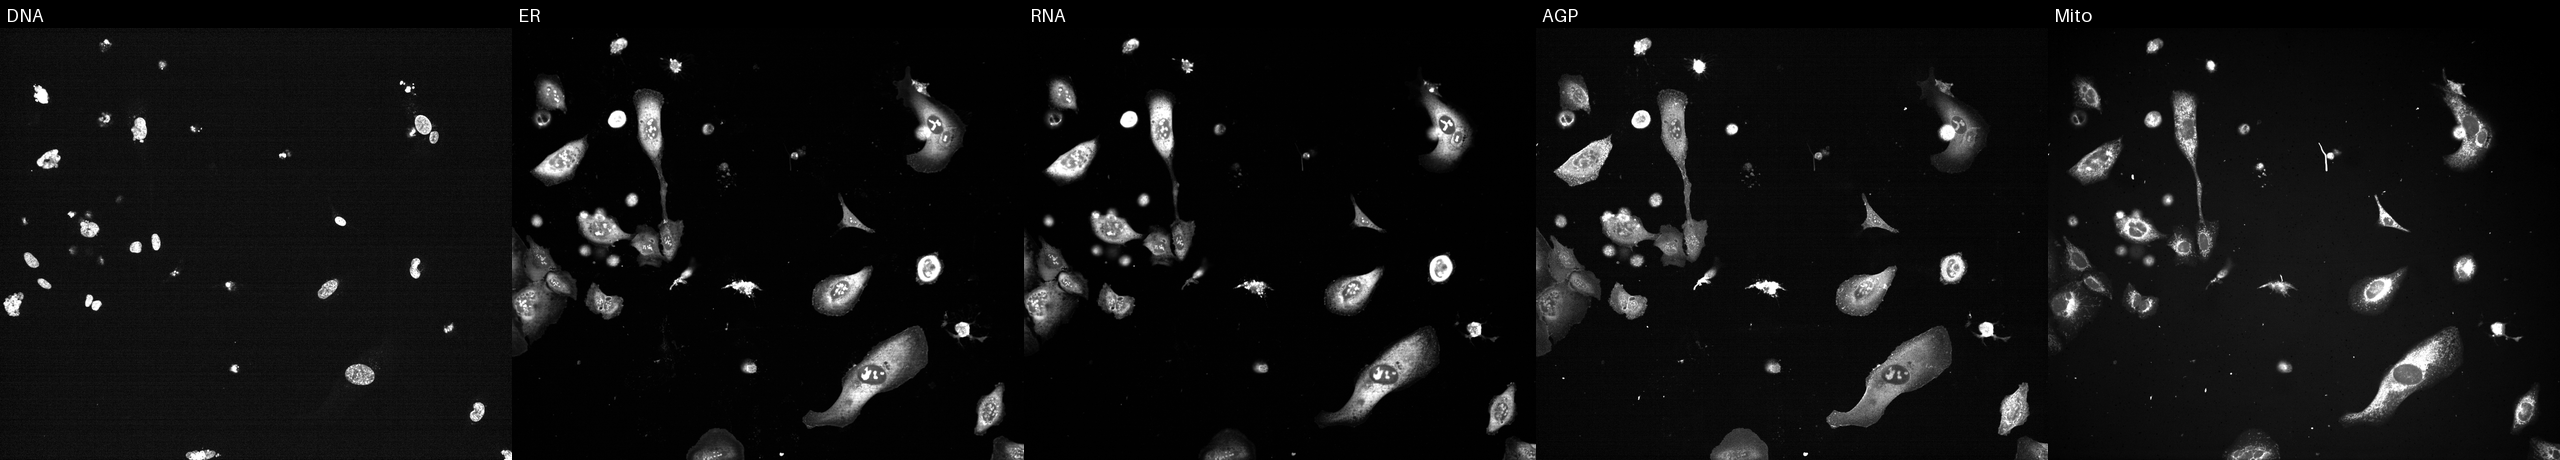
High-content fluorescence microscopy (Cell Painting). Cell line: U2OS. Perturbation: with PLK1 knocked out by CRISPR (positive control) (JUMP id JCP2022_805264). The five panels, left to right, show Hoechst 33342, concanavalin A, SYTO 14, phalloidin and WGA, MitoTracker.